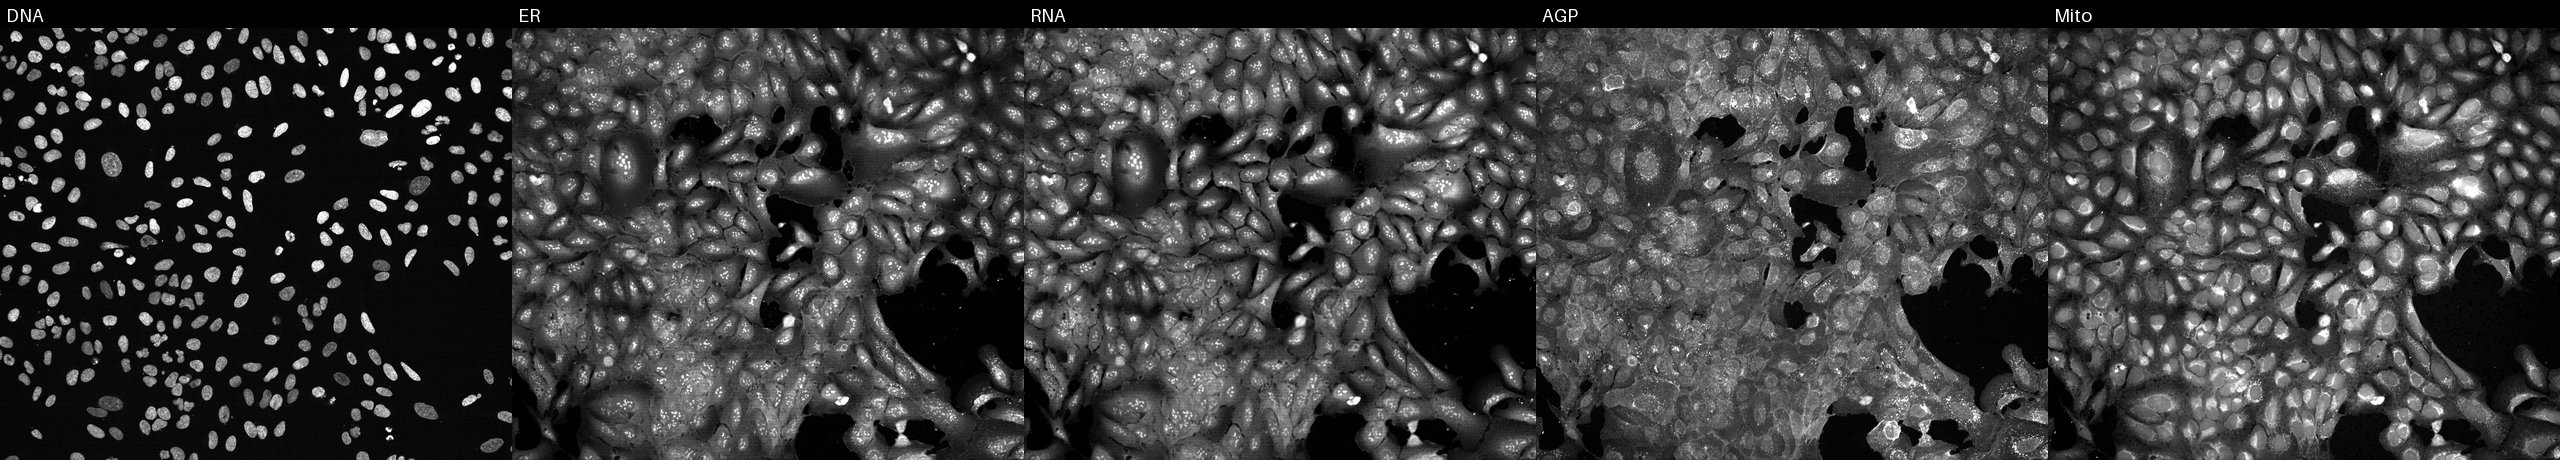
High-content fluorescence microscopy (Cell Painting). Cell line: U2OS. Perturbation: CRISPR-edited to disrupt VAV3. From left to right: DNA, ER, RNA, AGP, and Mito.